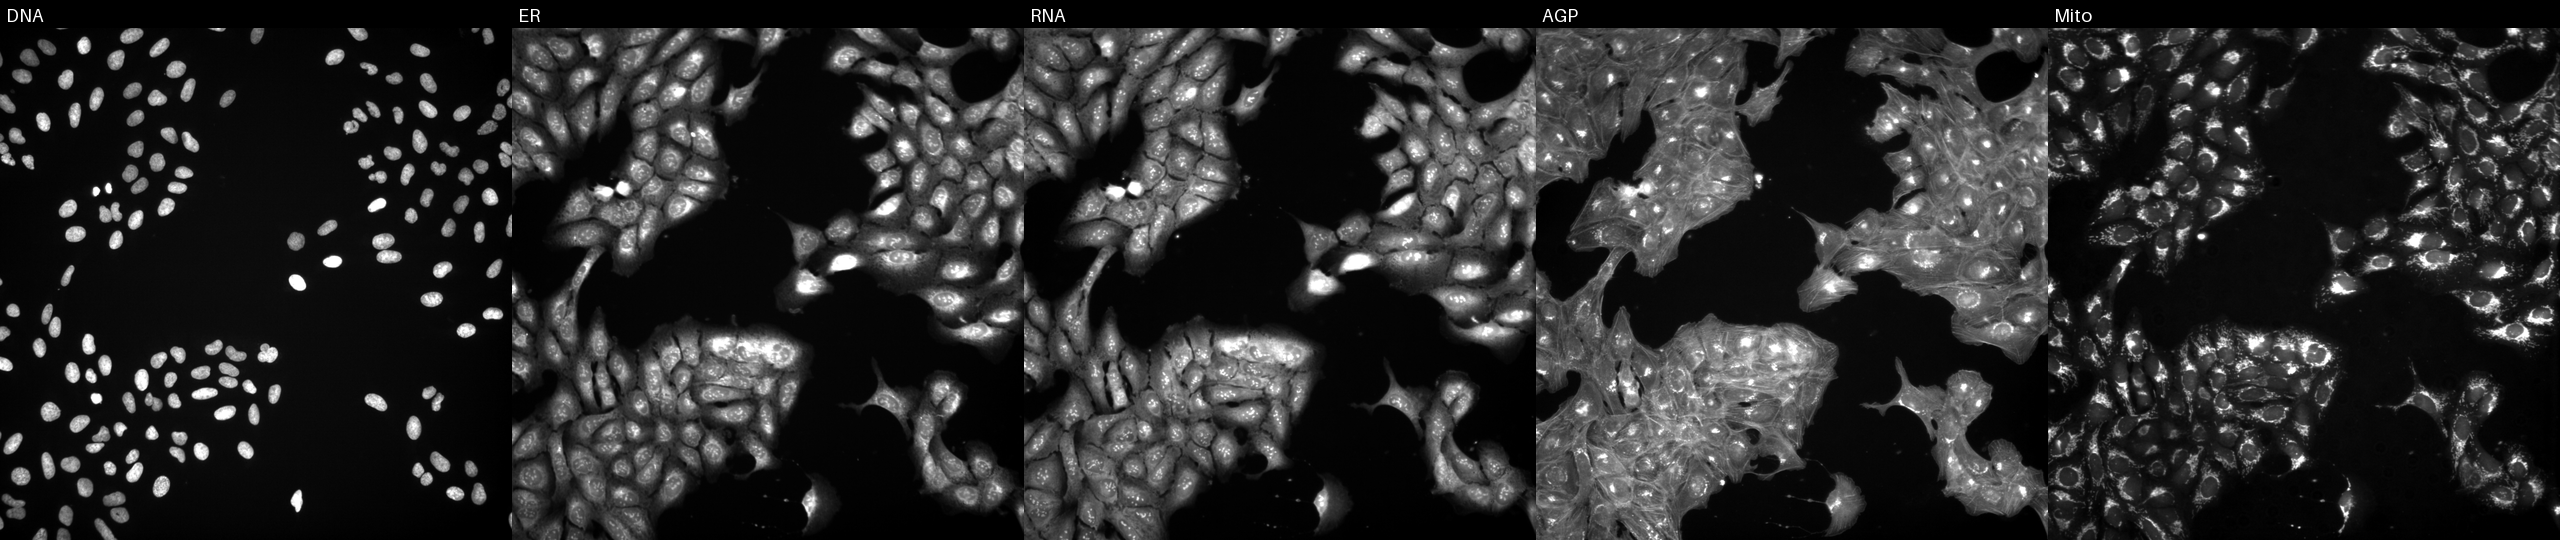
Five-channel Cell Painting image of U2OS cells treated with a small-molecule compound (InChIKey VRFZJZCHENEQMS-UHFFFAOYSA-N). Channels (left→right): DNA (nuclei); ER (endoplasmic reticulum); RNA (nucleoli and cytoplasmic RNA); AGP (actin cytoskeleton, Golgi, and plasma membrane); Mito (mitochondria).